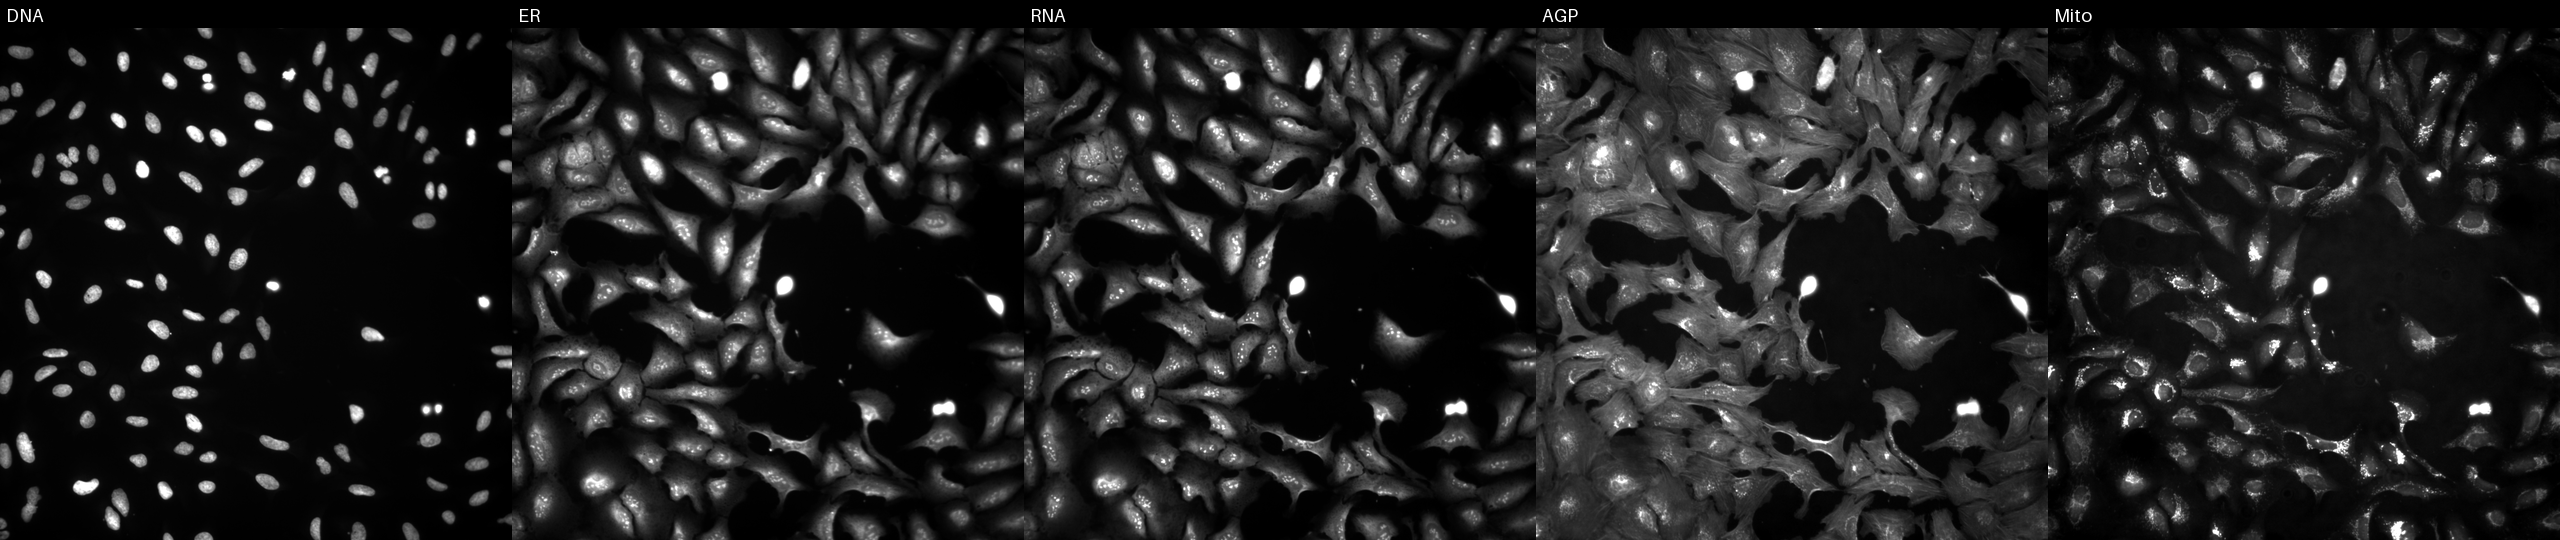
From left to right: DNA (nuclei); ER (endoplasmic reticulum); RNA (nucleoli and cytoplasmic RNA); AGP (actin cytoskeleton, Golgi, and plasma membrane); Mito (mitochondria). U2OS osteosarcoma cells overexpressing MRPL2 via ORF transduction (JUMP id JCP2022_902994). Cell Painting assay, JUMP-CP dataset.